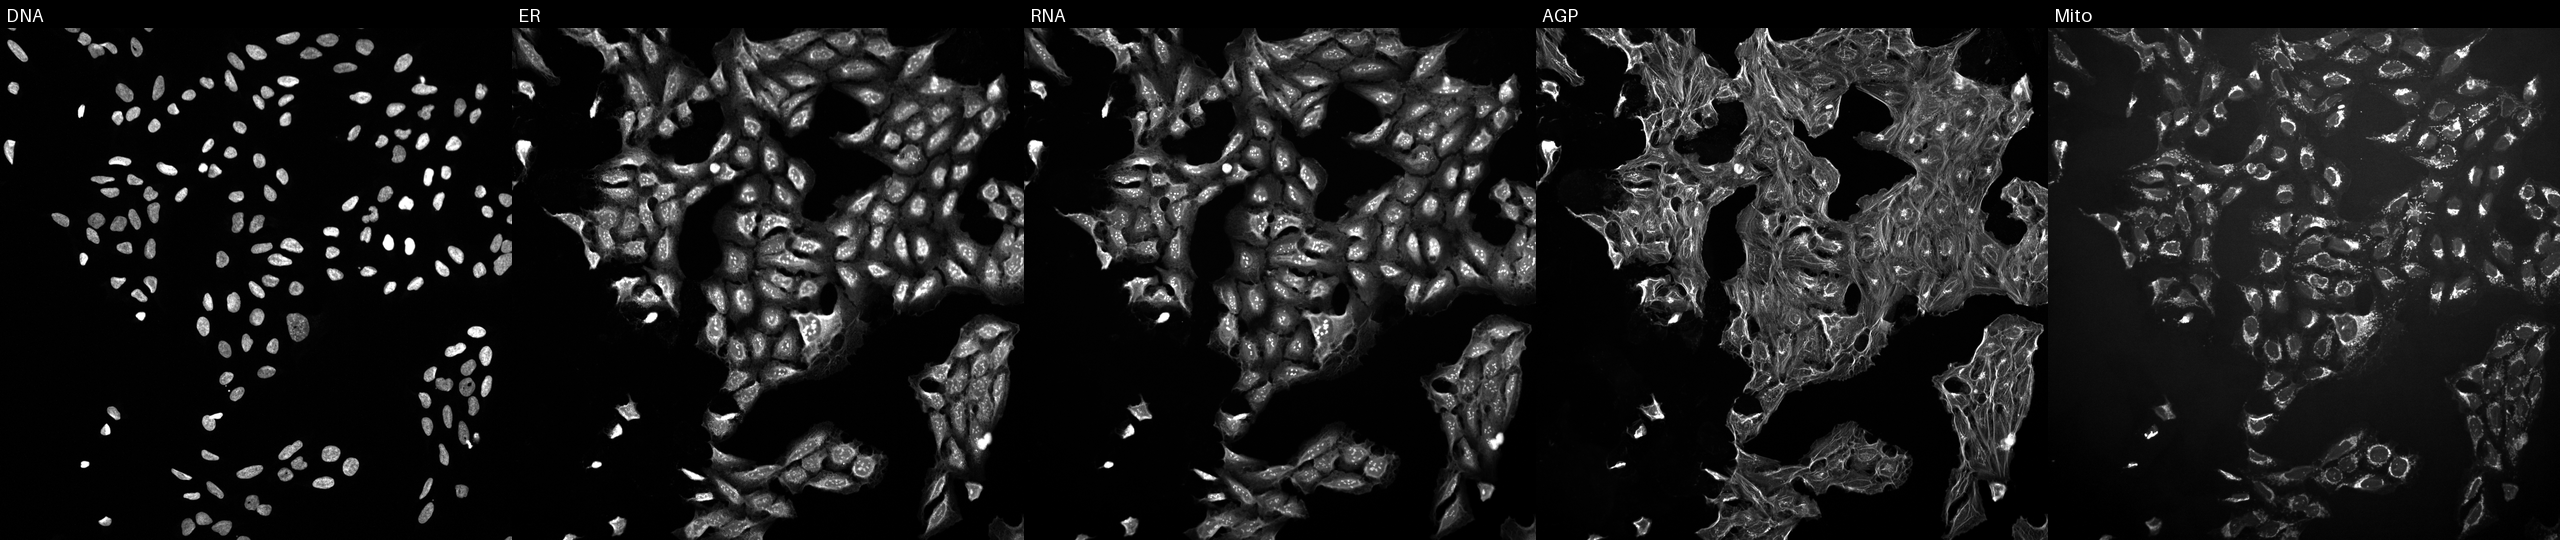
This image strip shows the five Cell Painting channels for a single field of U2OS cells treated with a small-molecule compound (InChIKey TXZPMHLMPKIUGK-UHFFFAOYSA-N) [SMILES: COc1ccccc1S(=O)(=O)Nc1ccc2c(c1)CN(C)C(=O)N2]. Channels (left→right): DNA (nuclei); ER (endoplasmic reticulum); RNA (nucleoli and cytoplasmic RNA); AGP (actin cytoskeleton, Golgi, and plasma membrane); Mito (mitochondria).